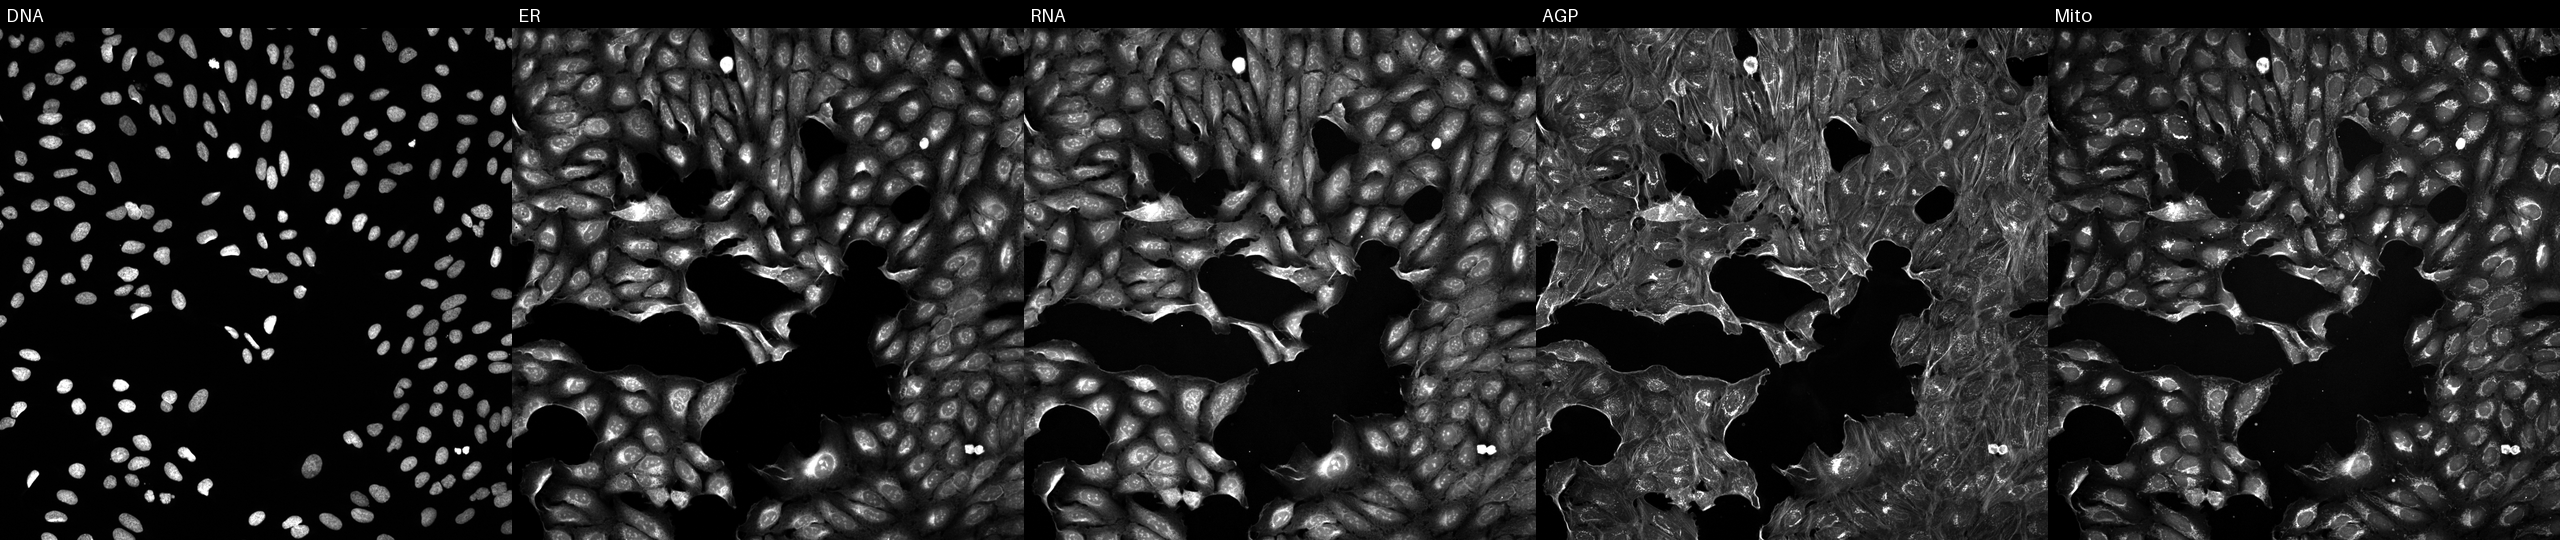
U2OS cells, Cell Painting assay, treated with DMSO vehicle only (negative control) (JUMP id JCP2022_033924). Panels show, left to right, DNA (nuclei); ER (endoplasmic reticulum); RNA (nucleoli and cytoplasmic RNA); AGP (actin cytoskeleton, Golgi, and plasma membrane); Mito (mitochondria). Each panel is percentile-stretched 16-bit fluorescence.